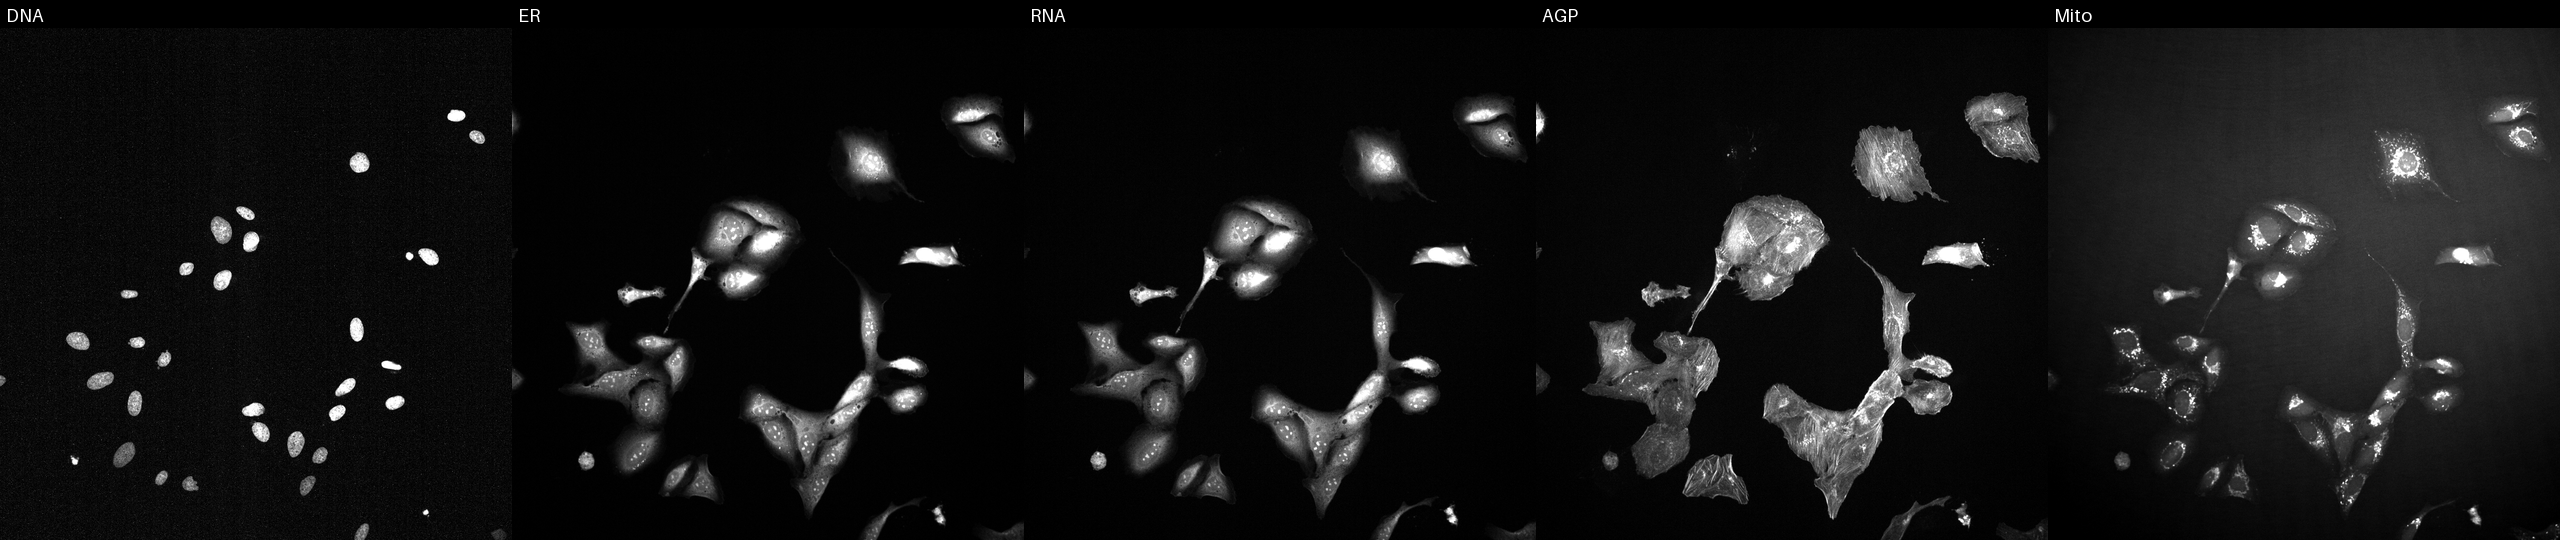
Five-channel Cell Painting image of U2OS cells exposed to a small-molecule compound (InChIKey UTBOEBCWXGDOGI-UHFFFAOYSA-N). Channels (left→right): DNA (nuclei); ER (endoplasmic reticulum); RNA (nucleoli and cytoplasmic RNA); AGP (actin cytoskeleton, Golgi, and plasma membrane); Mito (mitochondria).